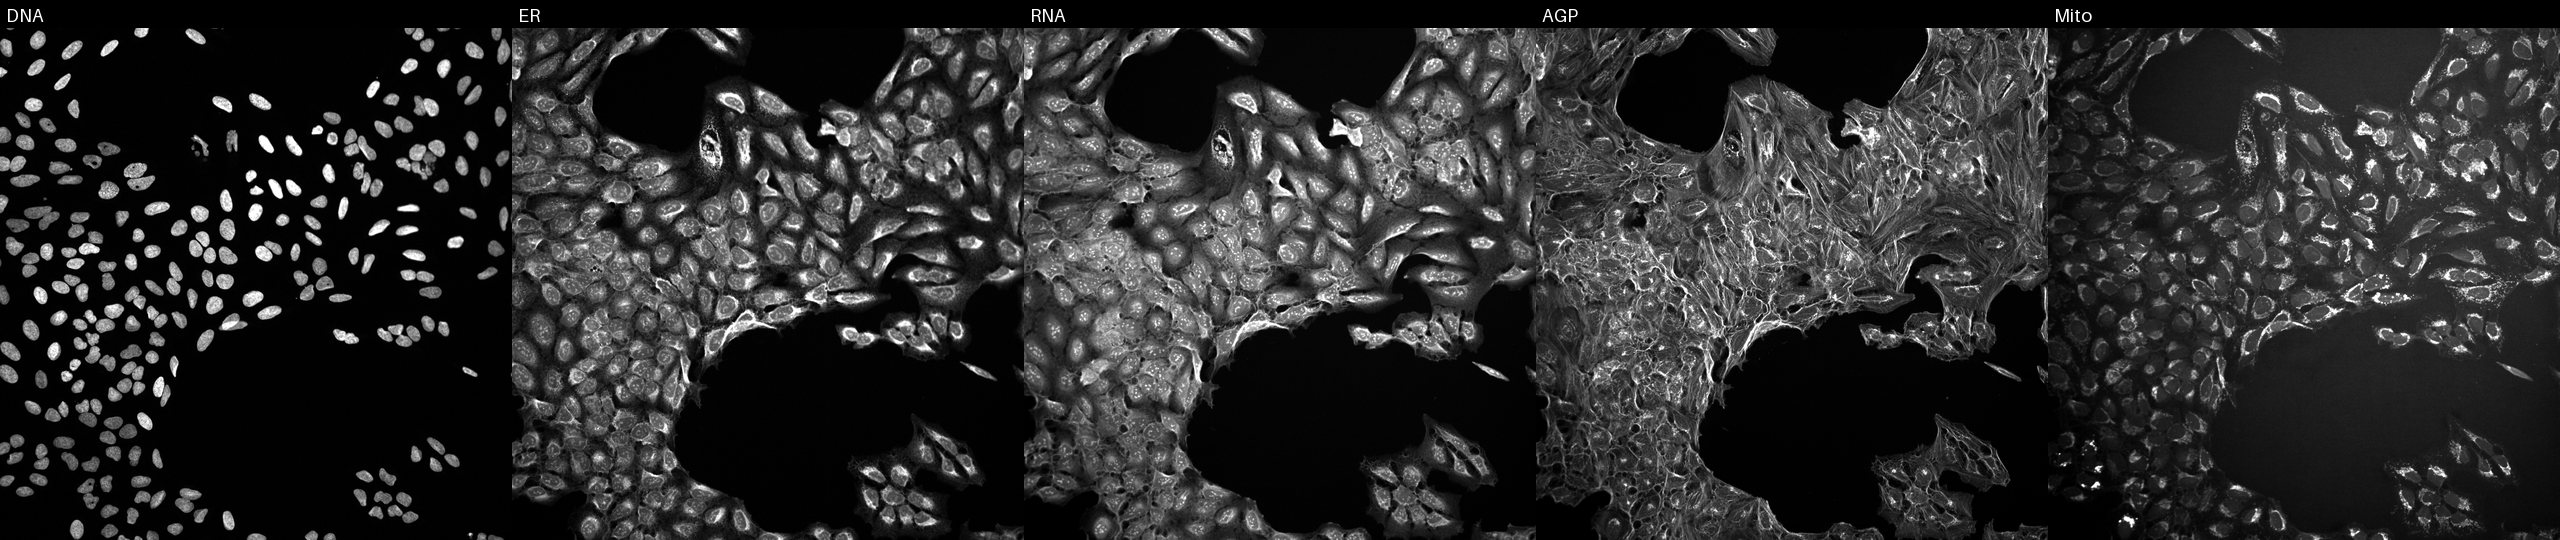
JUMP Cell Painting — COMPOUND plate. U2OS cells exposed to a small-molecule compound (InChIKey VJJUGCWLEQQDBT-UHFFFAOYSA-N). The five panels, left to right, show DNA (nuclei); ER (endoplasmic reticulum); RNA (nucleoli and cytoplasmic RNA); AGP (actin cytoskeleton, Golgi, and plasma membrane); Mito (mitochondria).